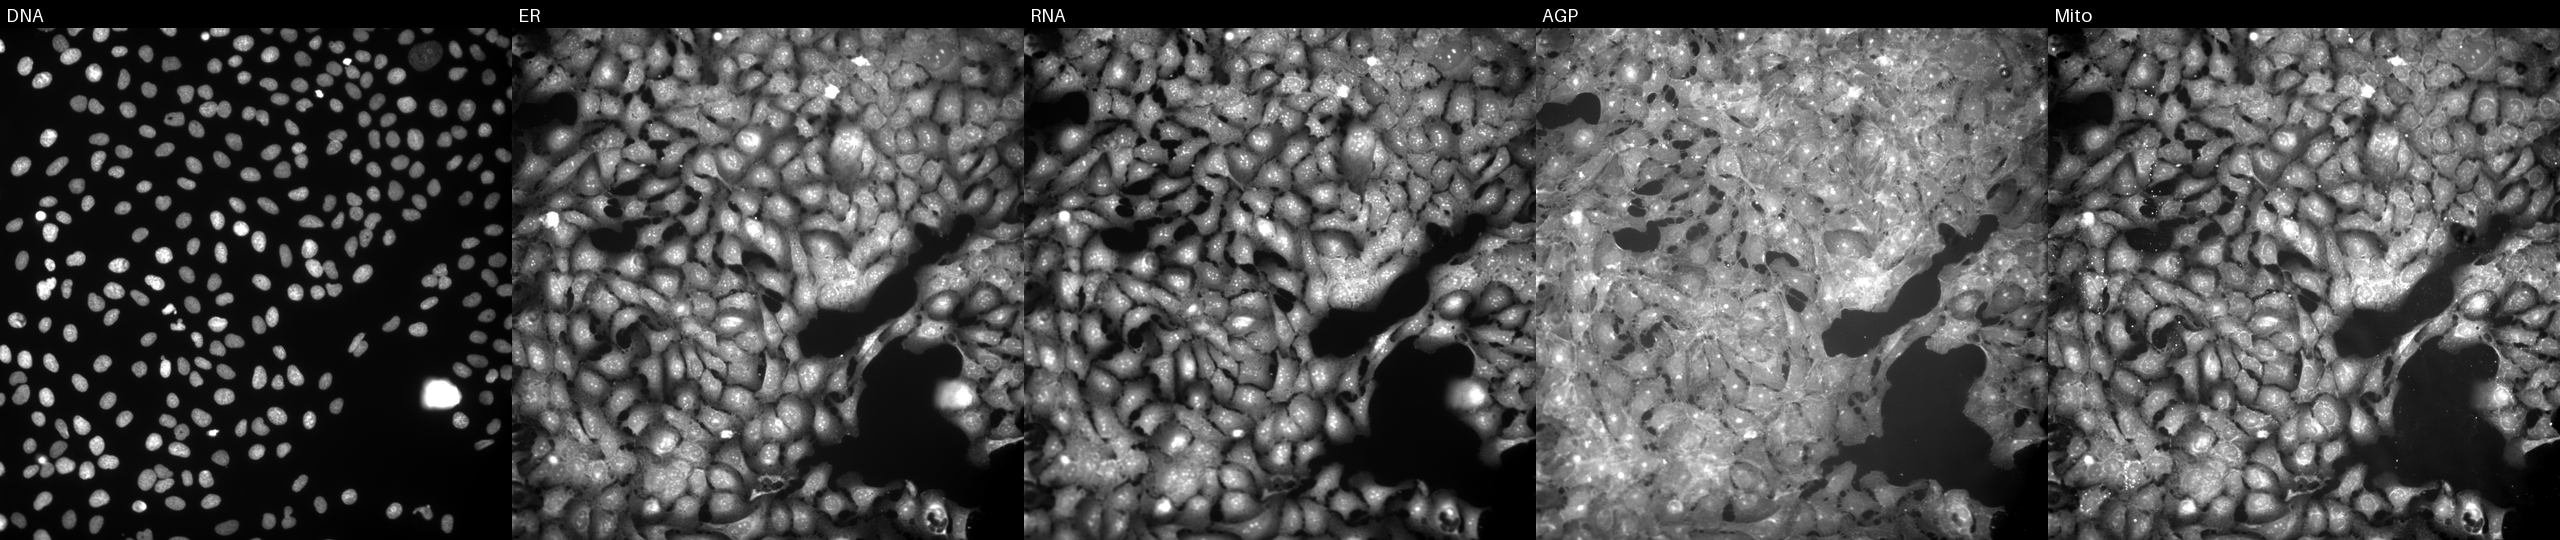
U2OS cells, Cell Painting assay, treated with FK-866 (positive-control compound). From left to right: DNA (nuclei); ER (endoplasmic reticulum); RNA (nucleoli and cytoplasmic RNA); AGP (actin cytoskeleton, Golgi, and plasma membrane); Mito (mitochondria). Each panel is percentile-stretched 16-bit fluorescence.